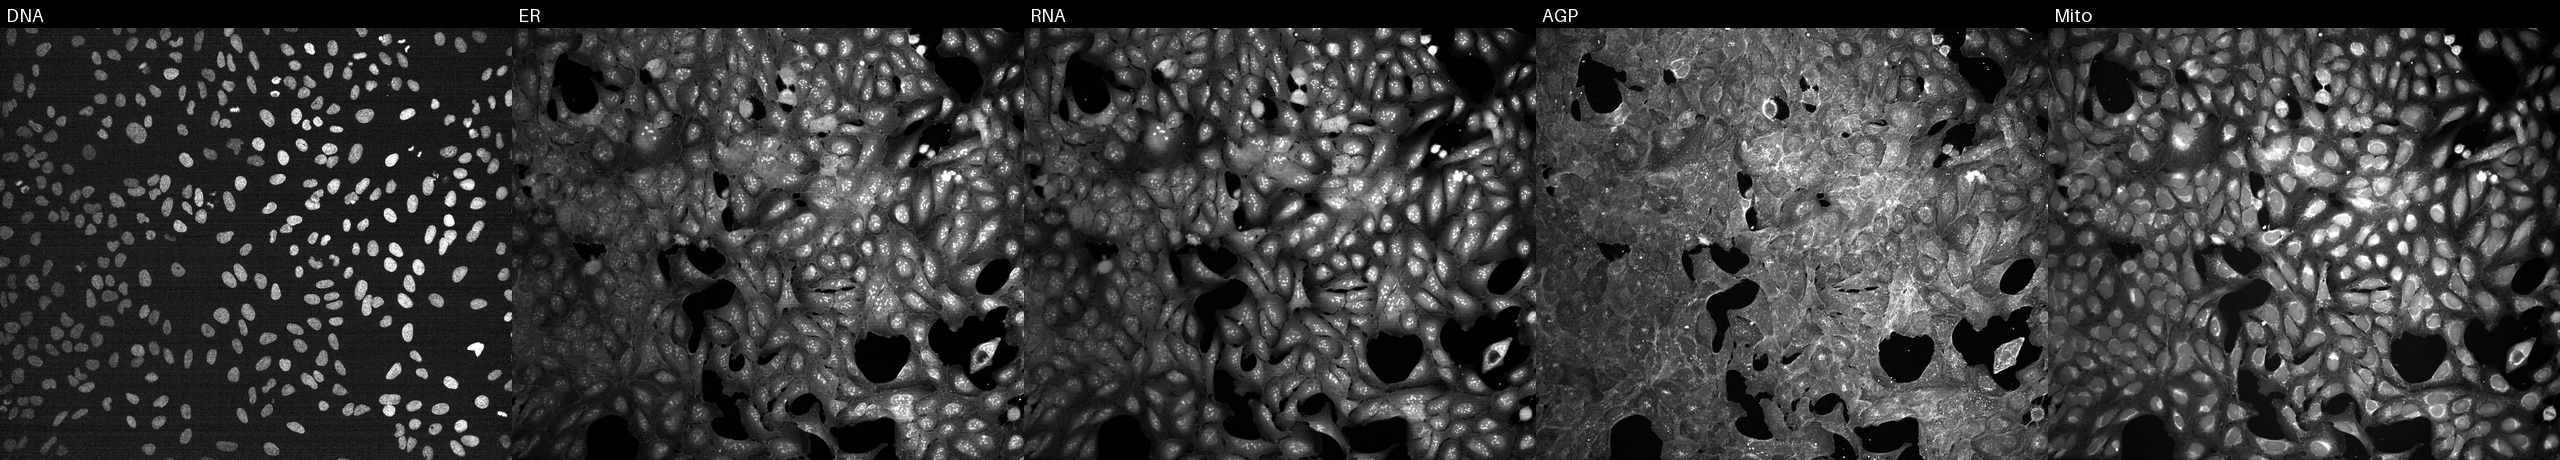
JUMP Cell Painting — TARGET2 plate. U2OS cells exposed to a small-molecule compound (JUMP id JCP2022_027911). The five panels, left to right, show Hoechst 33342, concanavalin A, SYTO 14, phalloidin and WGA, MitoTracker. Source 7, plate CP1-SC1-25, well A06.